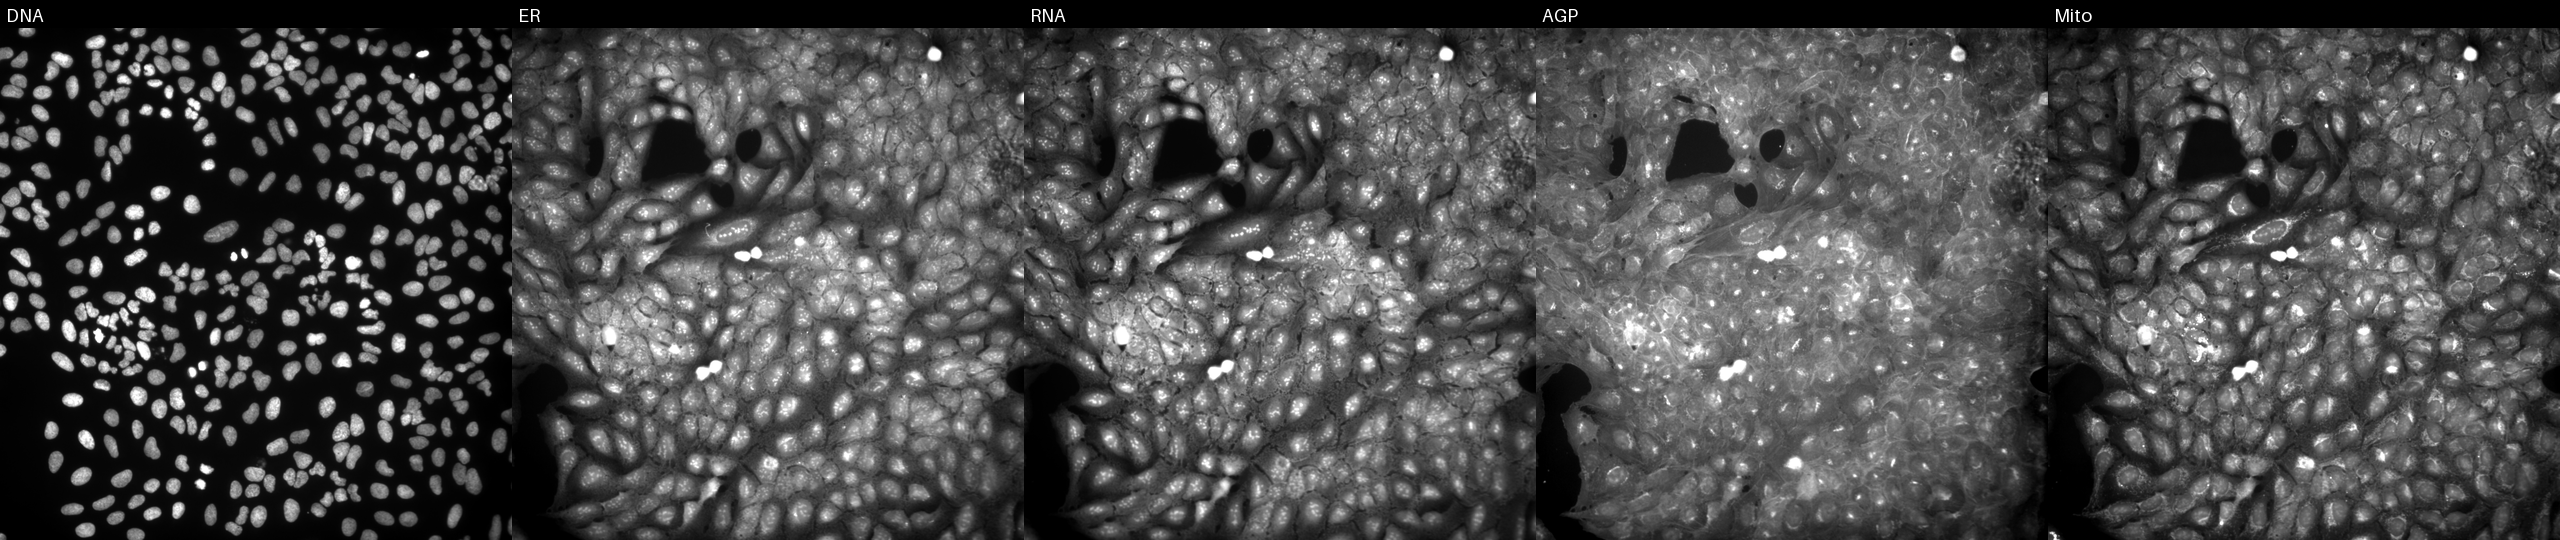
High-content fluorescence microscopy (Cell Painting). Cell line: U2OS. Perturbation: treated with a small-molecule compound (JUMP id JCP2022_003237). From left to right: Hoechst 33342, concanavalin A, SYTO 14, phalloidin and WGA, MitoTracker.